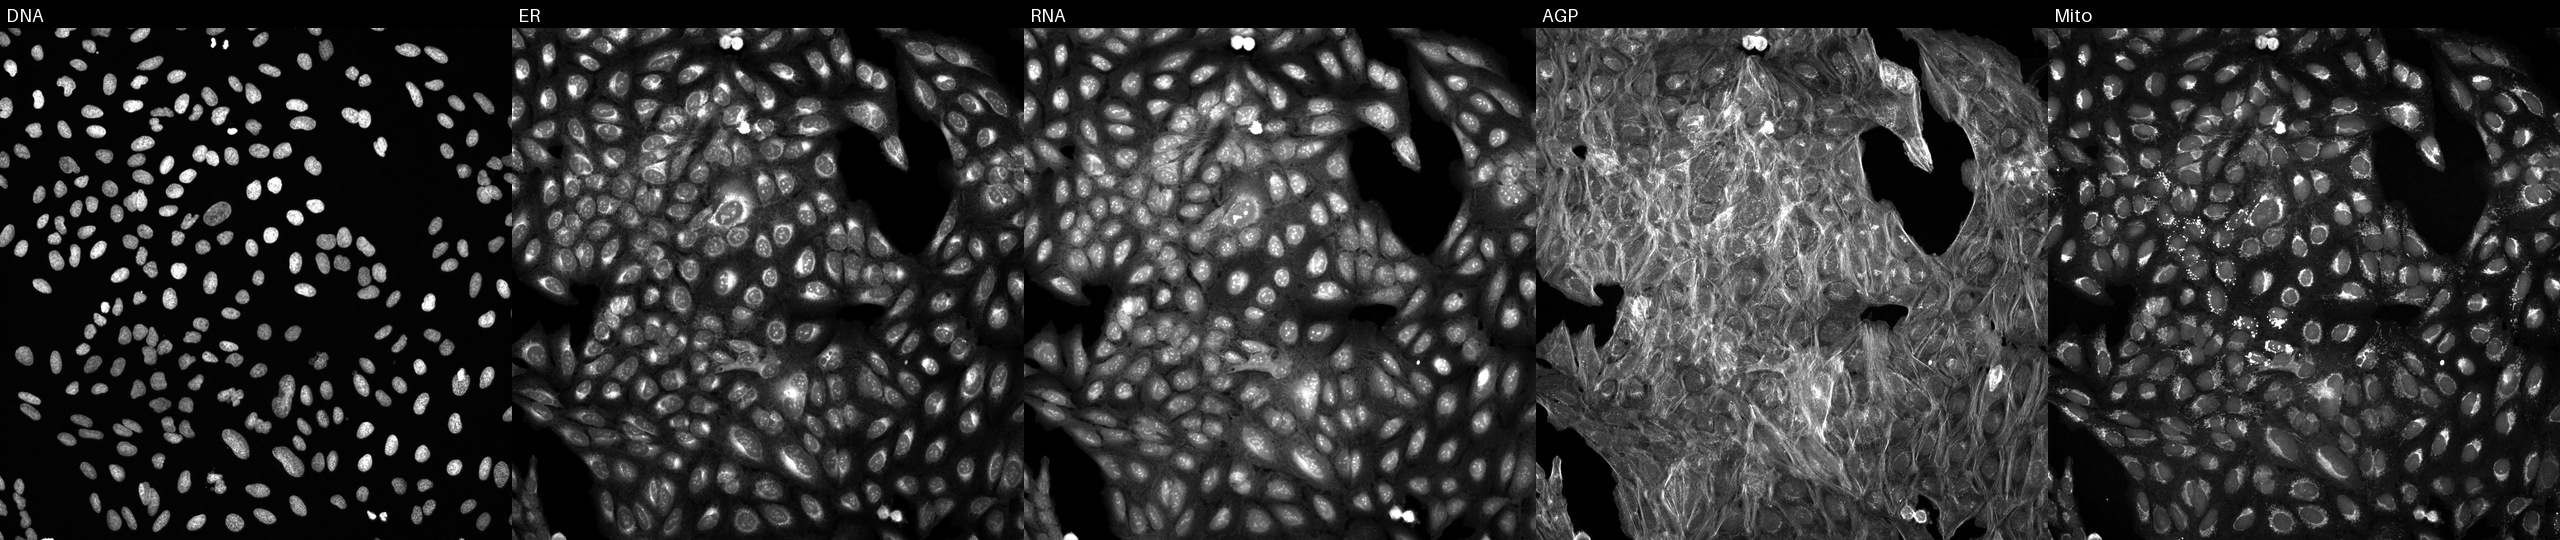
U2OS cells, Cell Painting assay, exposed to DMSO alone as a negative control (JUMP id JCP2022_033924). From left to right: DNA, ER, RNA, AGP, and Mito. Each panel is percentile-stretched 16-bit fluorescence.